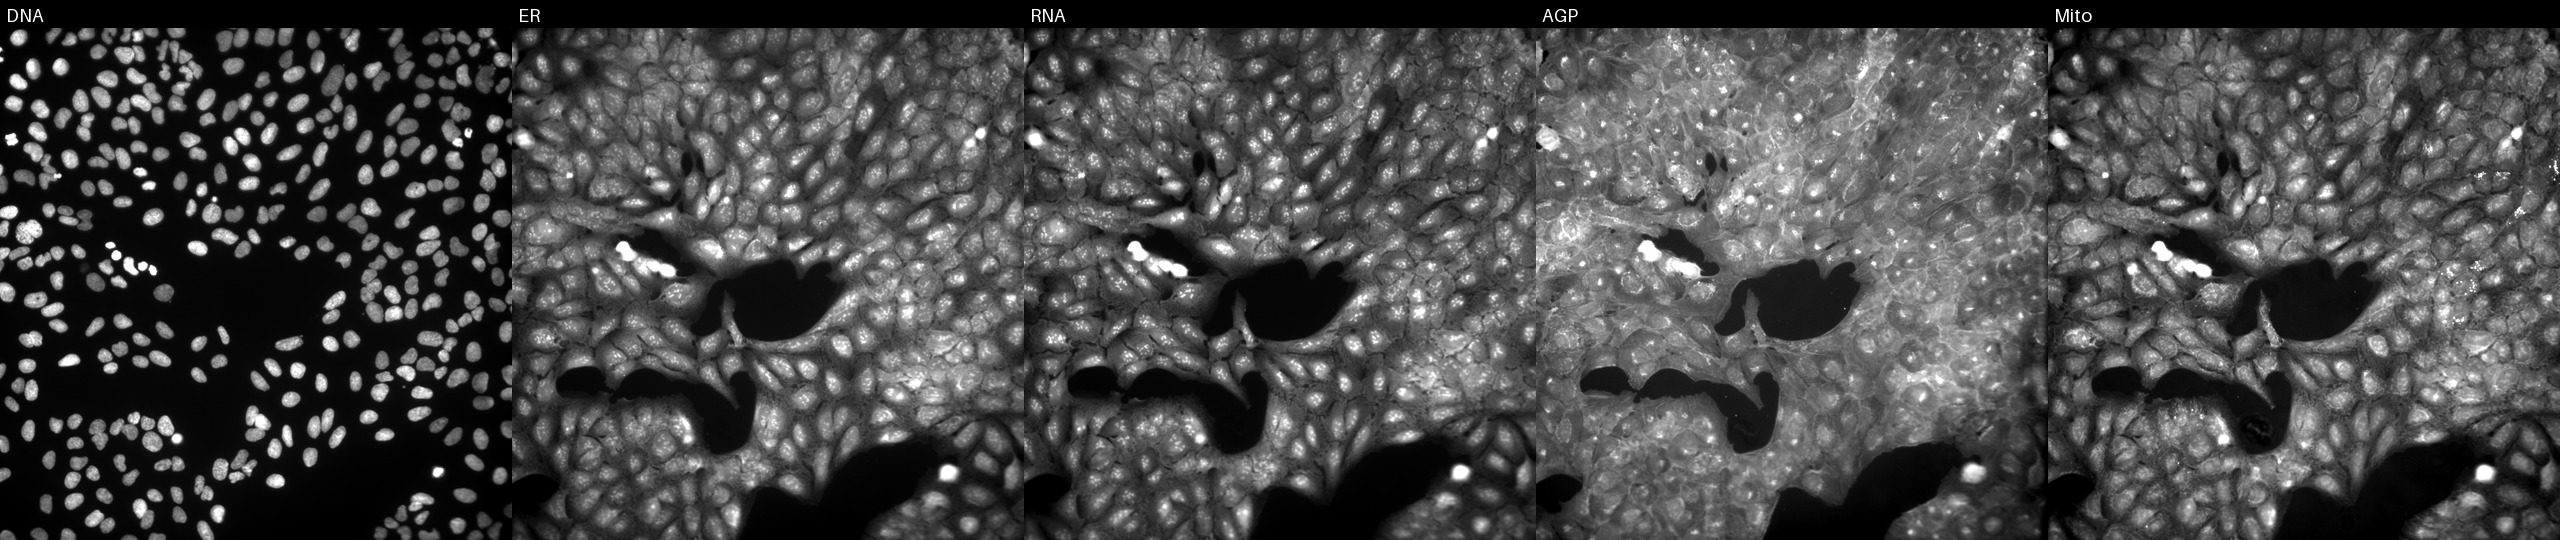
U2OS cells, Cell Painting assay, treated with a small-molecule compound (InChIKey WGKSYEUEPCDOSP-UHFFFAOYSA-N) (JUMP id JCP2022_098592). Channels (left→right): DNA, ER, RNA, AGP, and Mito. Each panel is percentile-stretched 16-bit fluorescence.